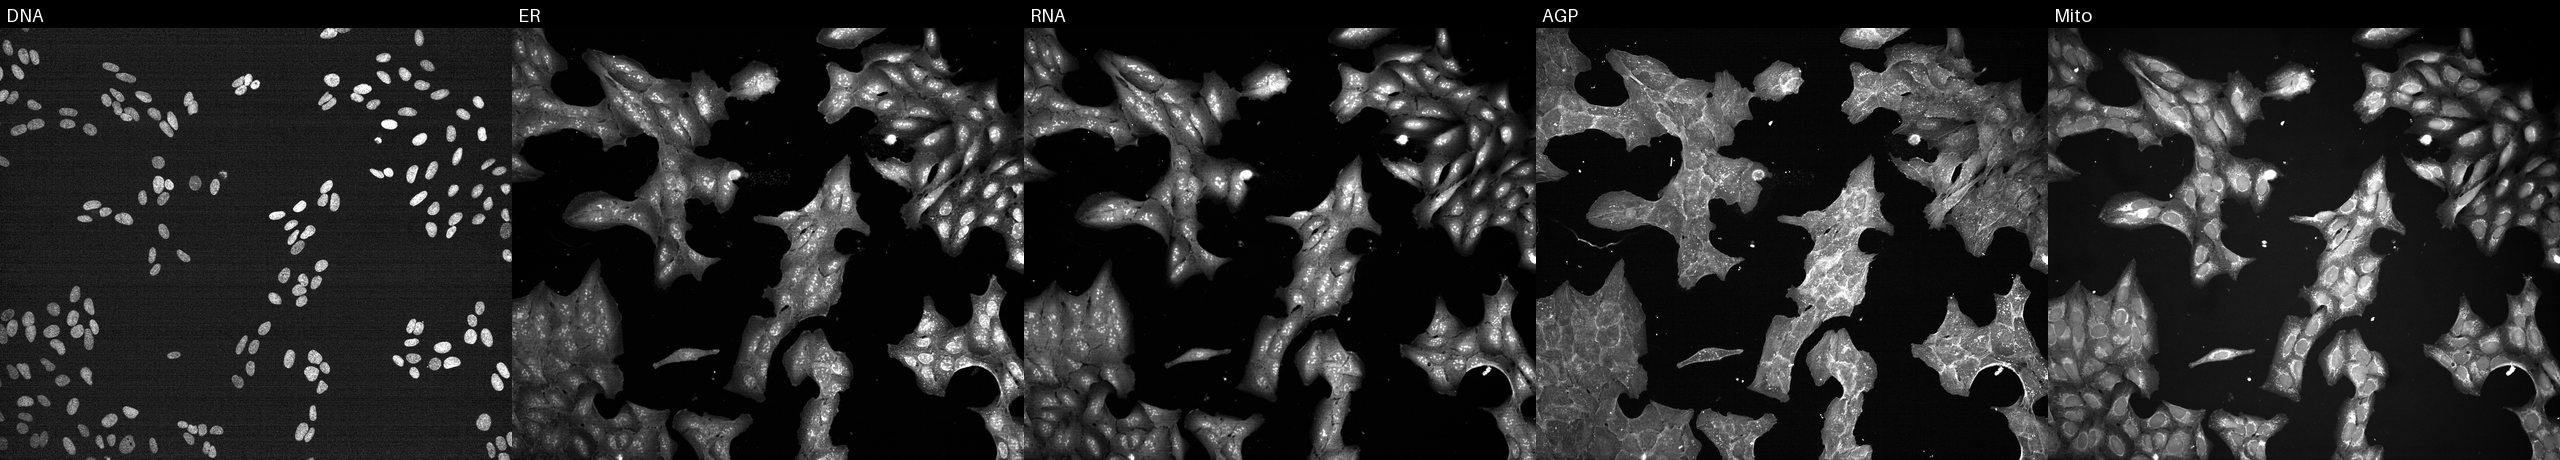
JUMP Cell Painting — TARGET2 plate. U2OS cells treated with a small-molecule compound (InChIKey BLVQHYHDYFTPDV-UHFFFAOYSA-N) (JUMP id JCP2022_007175). From left to right: DNA (nuclei); ER (endoplasmic reticulum); RNA (nucleoli and cytoplasmic RNA); AGP (actin cytoskeleton, Golgi, and plasma membrane); Mito (mitochondria).